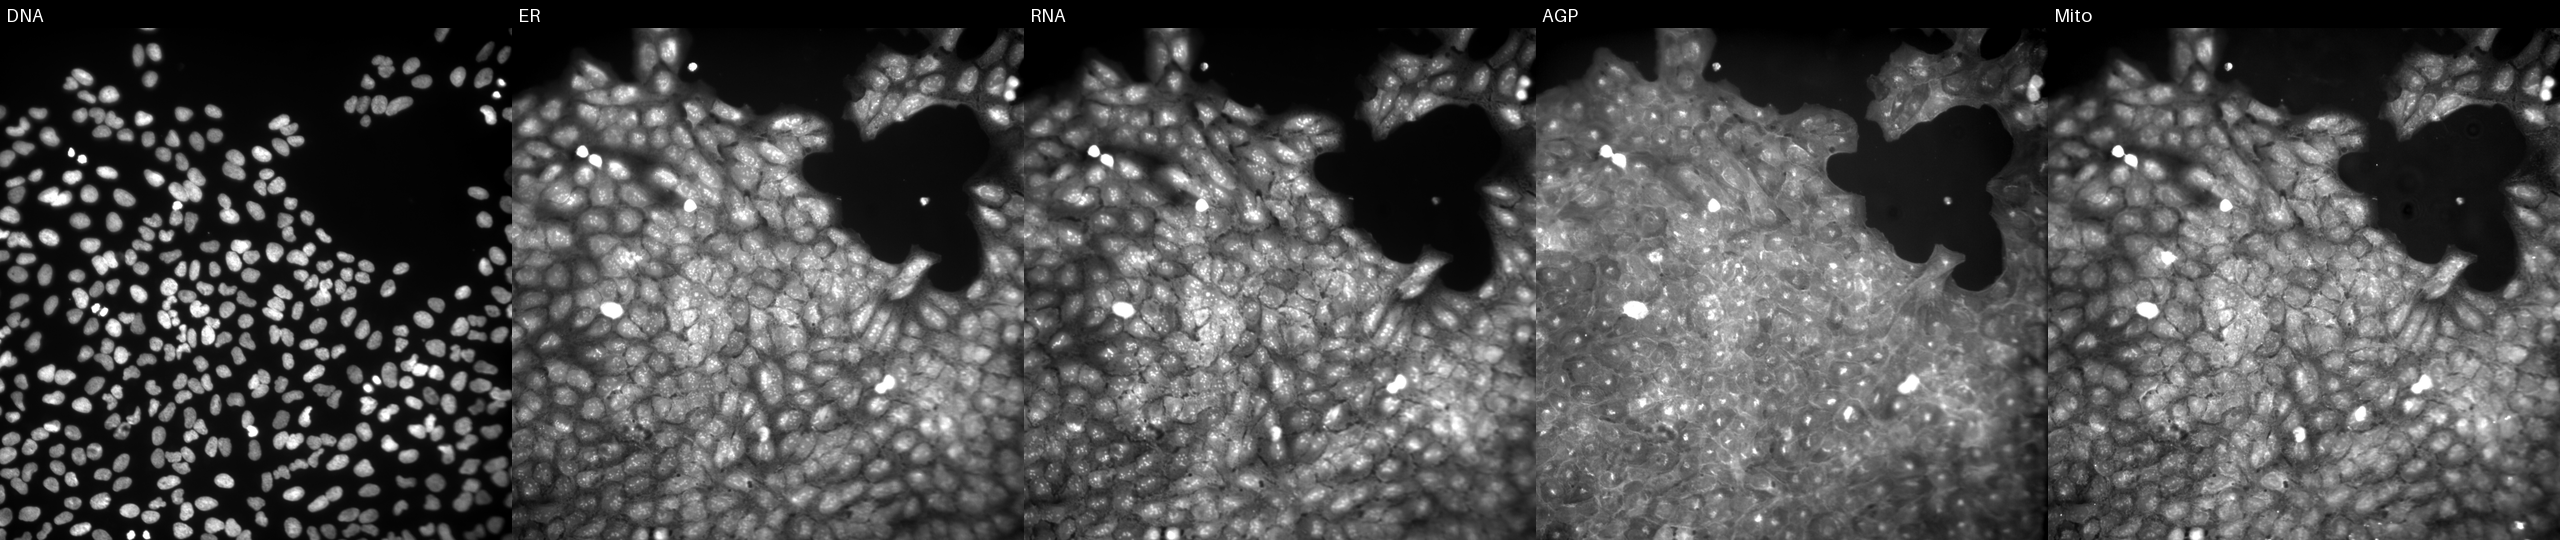
JUMP Cell Painting — COMPOUND plate. U2OS cells perturbed with a small-molecule compound (InChIKey PKAWZDKTBOFAKM-UHFFFAOYSA-N) [SMILES: CCCCn1c(=N)n(CC(=O)c2ccc([N+](=O)[O-])cc2)c2ccccc21] (JUMP id JCP2022_069115). Panels show, left to right, DNA, ER, RNA, AGP, and Mito.